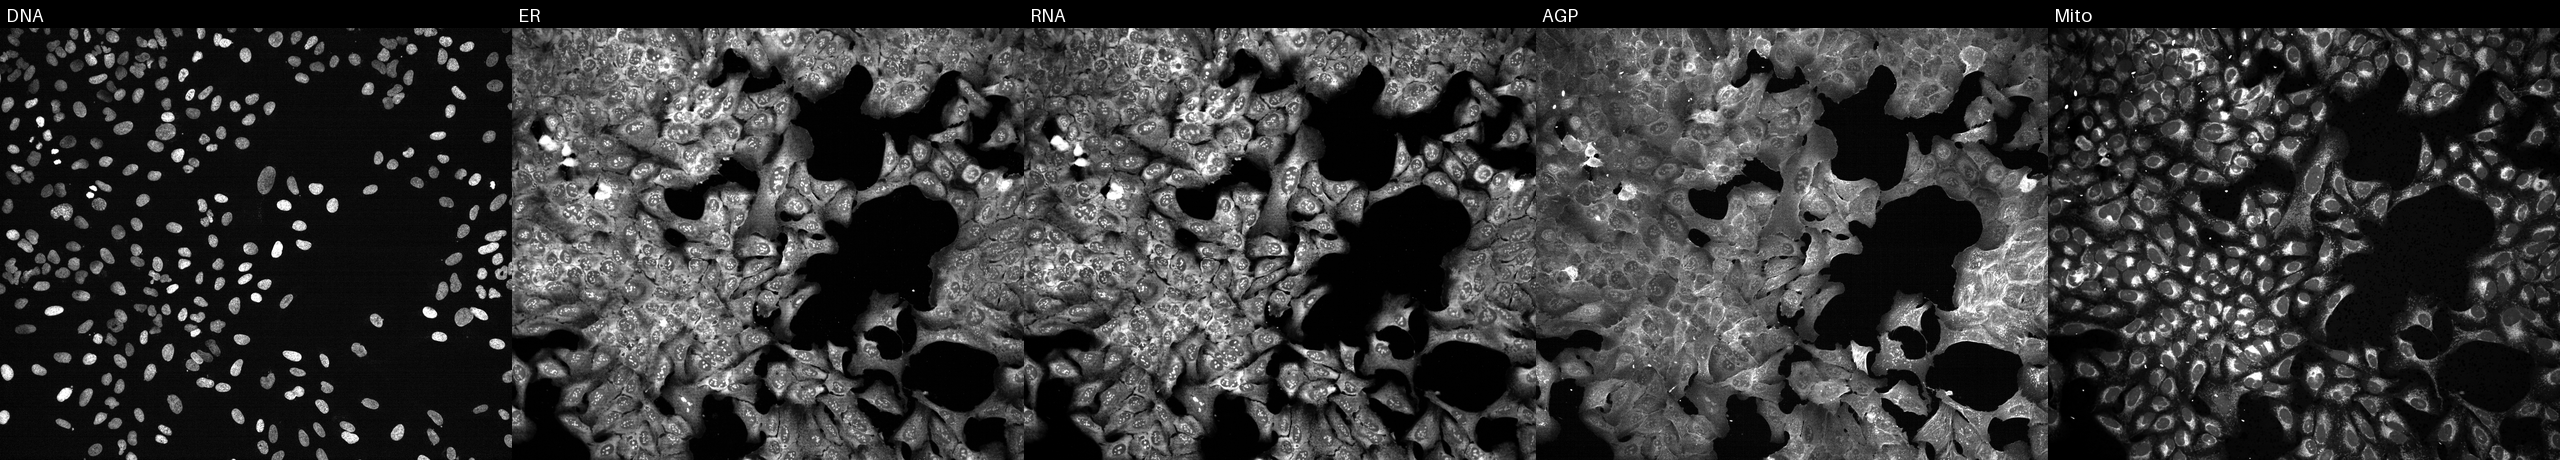
Five-channel Cell Painting image of U2OS cells CRISPR-edited to disrupt AKR1B1. Channels (left→right): DNA (nuclei); ER (endoplasmic reticulum); RNA (nucleoli and cytoplasmic RNA); AGP (actin cytoskeleton, Golgi, and plasma membrane); Mito (mitochondria).